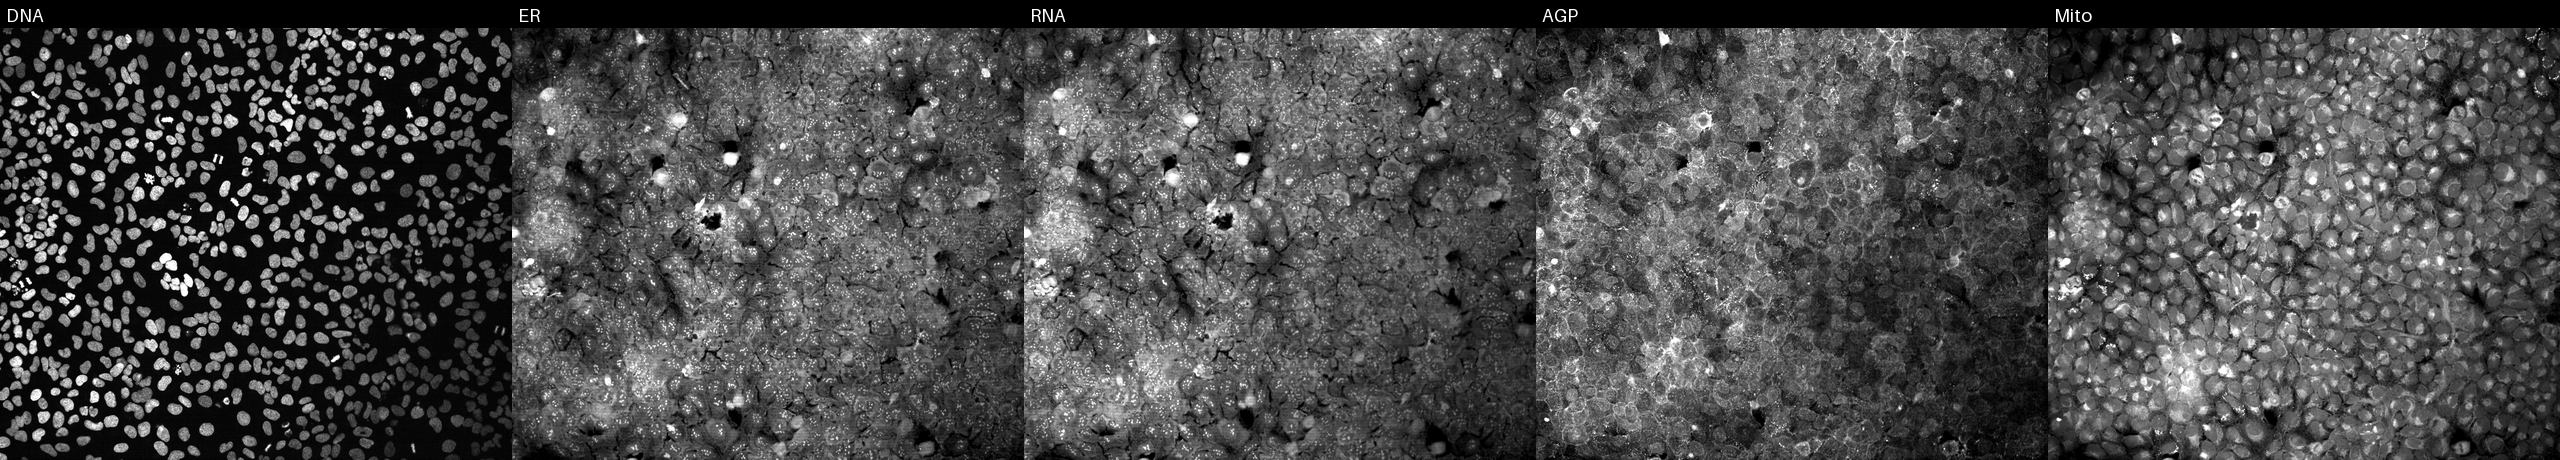
JUMP Cell Painting — CRISPR plate. U2OS cells with a non-targeting CRISPR guide (negative control) (JUMP id JCP2022_800002). Channels (left→right): DNA, ER, RNA, AGP, and Mito. Source 13, plate CP-CC9-R1-02, well F23.